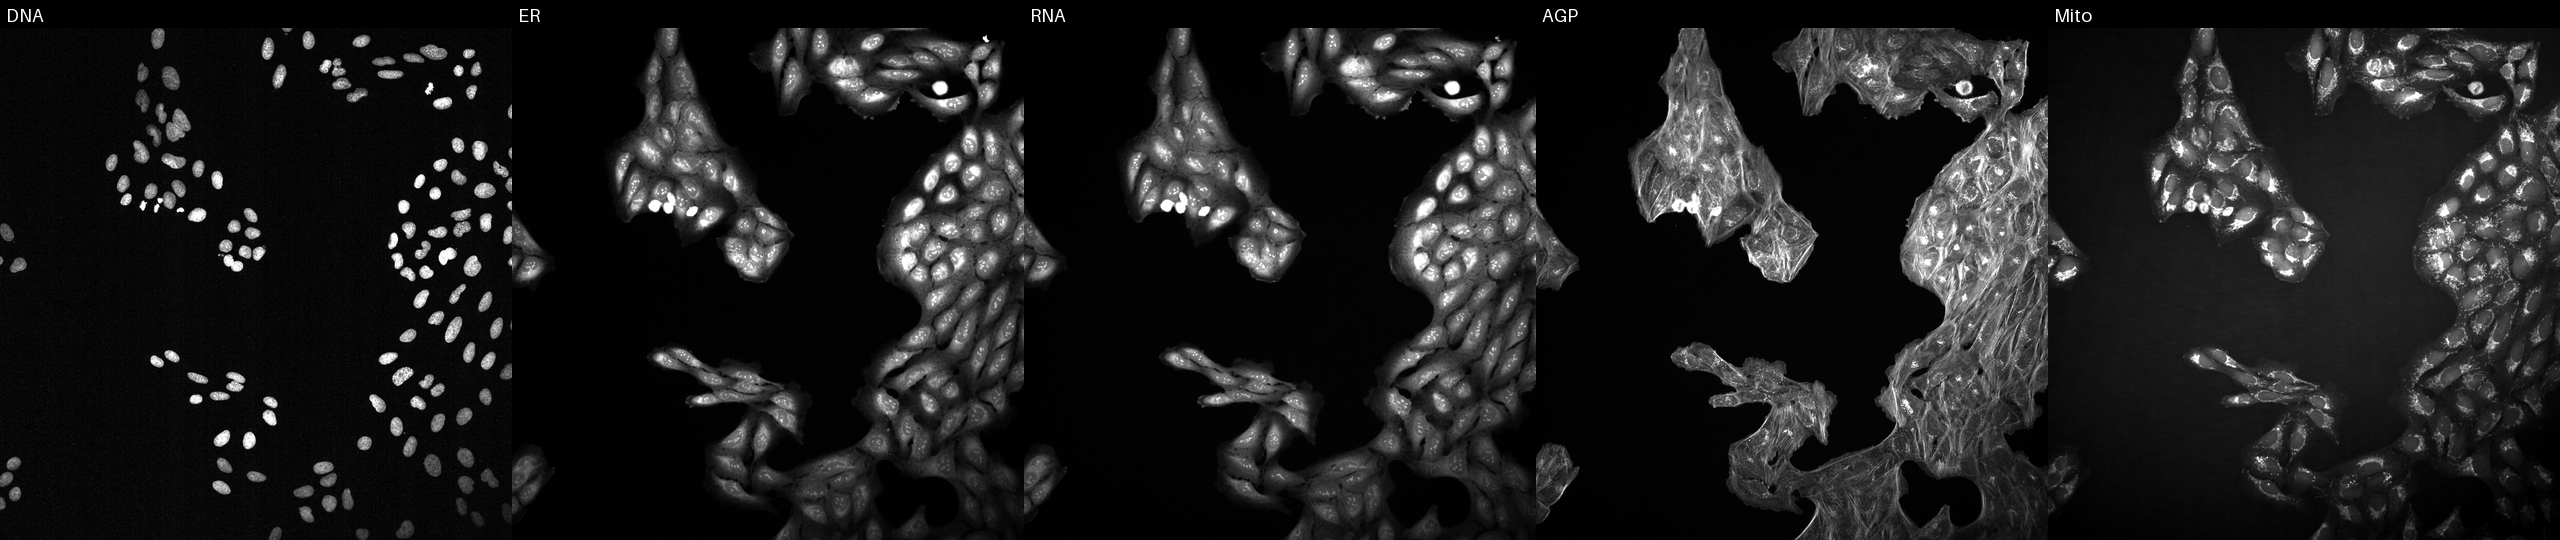
Five-channel Cell Painting image of U2OS cells treated with a small-molecule compound [SMILES: CCCC(=O)O]. The five panels, left to right, show Hoechst 33342, concanavalin A, SYTO 14, phalloidin and WGA, MitoTracker.